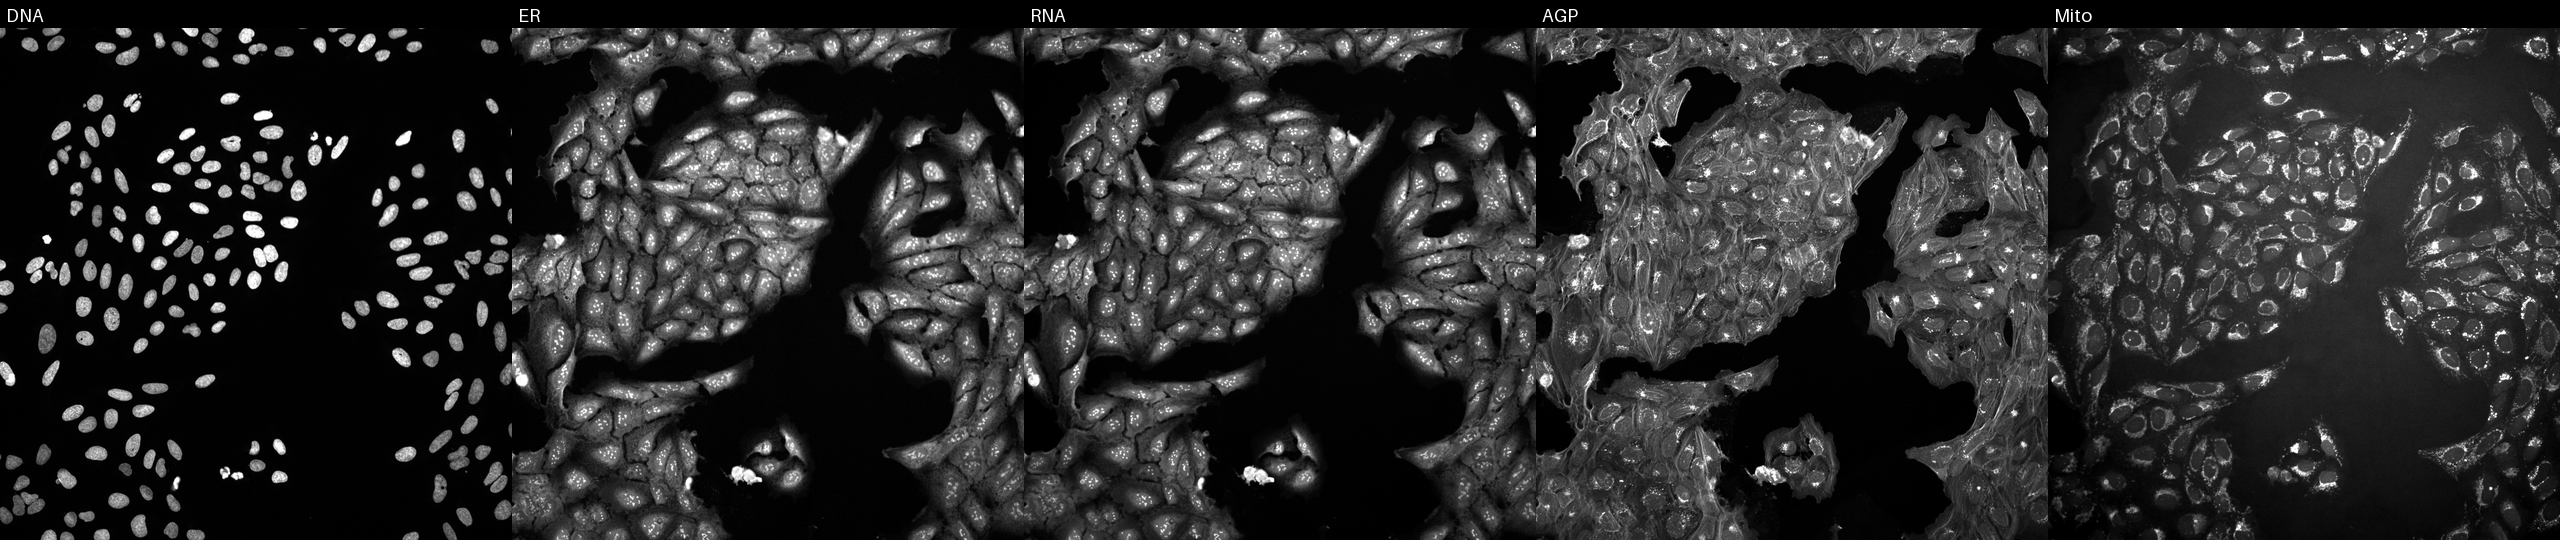
U2OS cells, Cell Painting assay, perturbed with a small-molecule compound (InChIKey NNYXCASKMIVYQY-UHFFFAOYSA-N) (JUMP id JCP2022_060242). Panels show, left to right, DNA, ER, RNA, AGP, and Mito. Each panel is percentile-stretched 16-bit fluorescence. Source 10, plate Dest210531-152149, well F09.